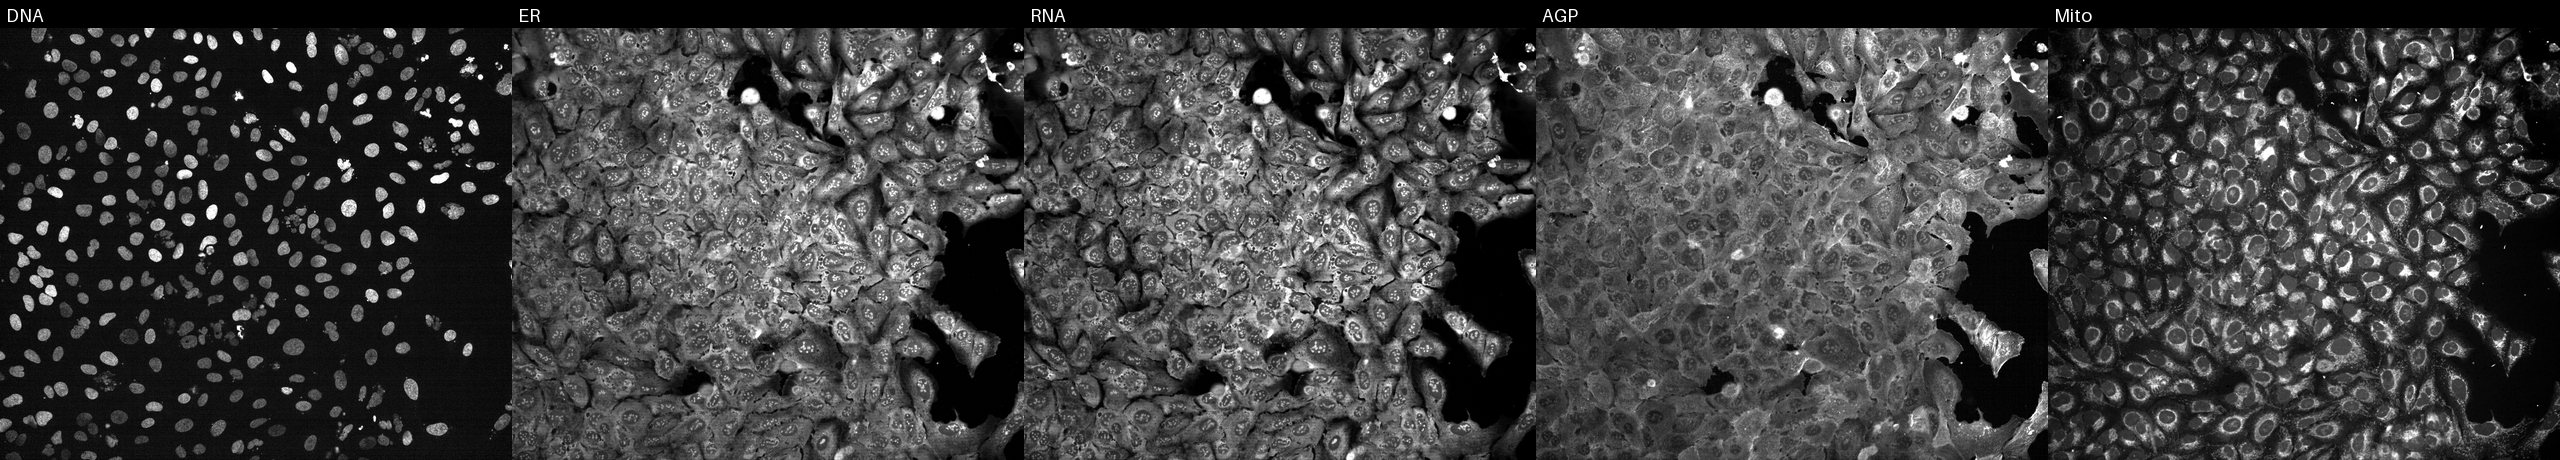
This image strip shows the five Cell Painting channels for a single field of U2OS cells CRISPR-edited to disrupt TOPBP1 (JUMP id JCP2022_807200). Channels (left→right): Hoechst 33342, concanavalin A, SYTO 14, phalloidin and WGA, MitoTracker. Source 13, plate CP-CC9-R3-01, well A12.